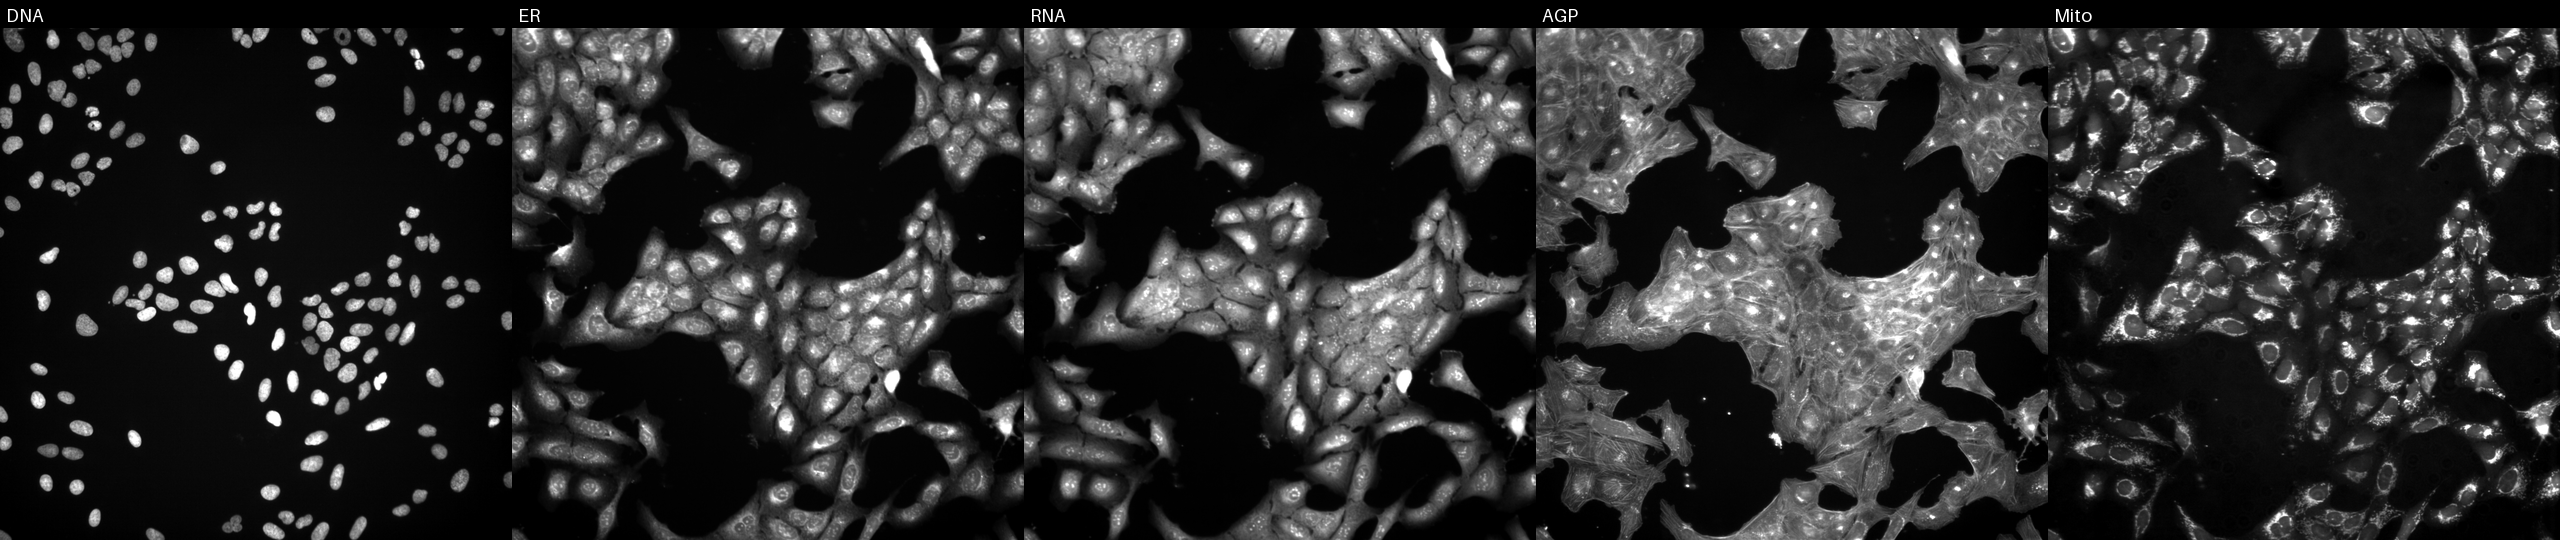
Five-channel Cell Painting image of U2OS cells perturbed with a small-molecule compound (InChIKey YYOOFJZTRCPVFD-UHFFFAOYSA-N). Panels show, left to right, DNA, ER, RNA, AGP, and Mito.